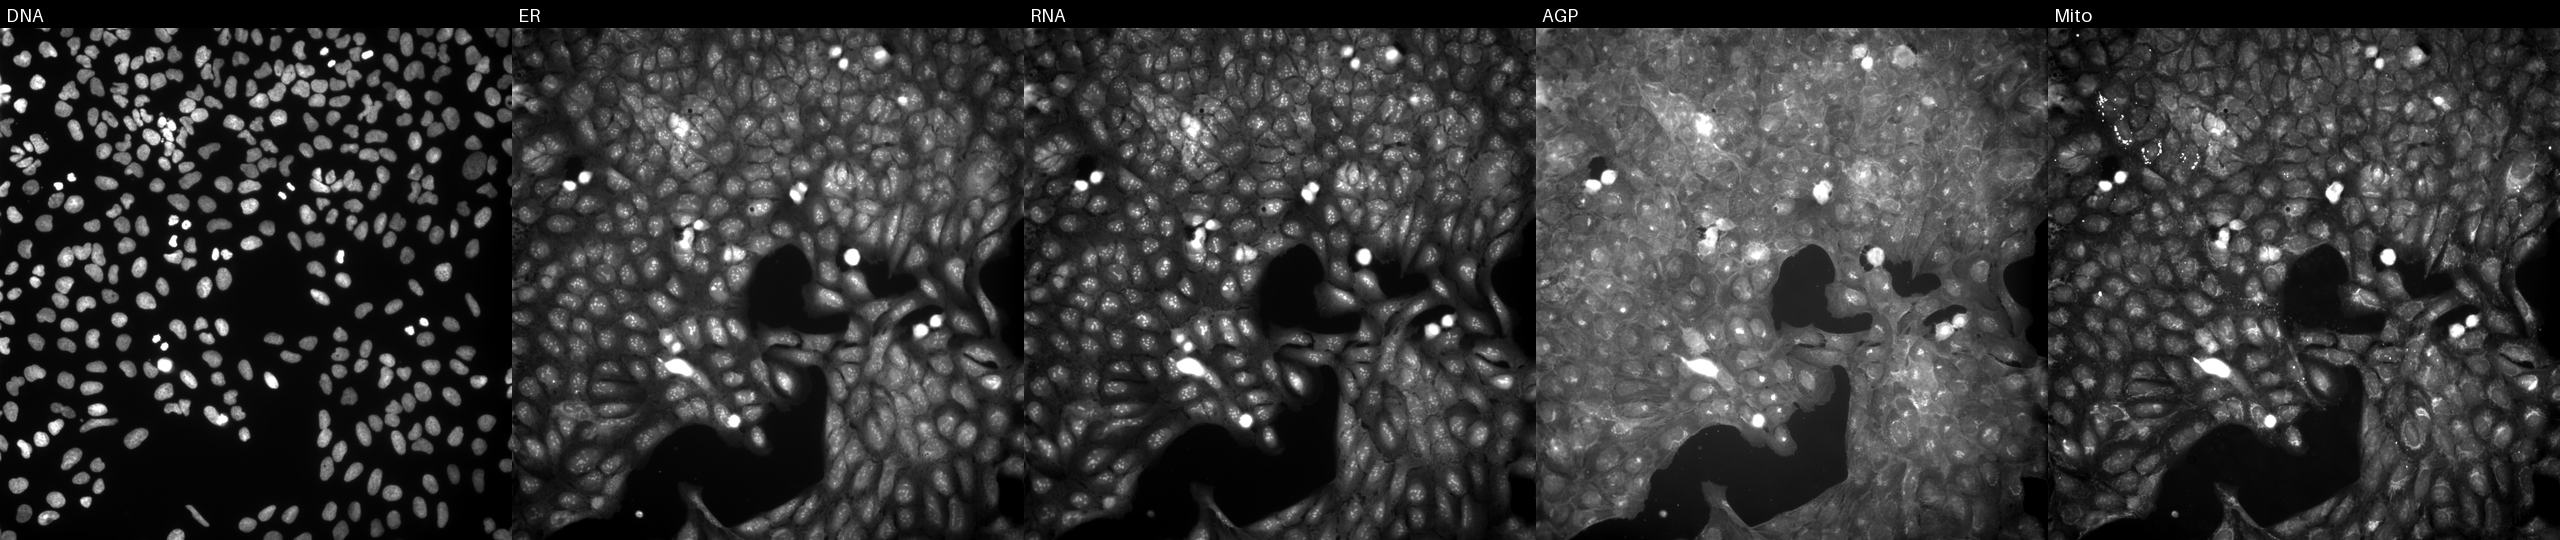
High-content fluorescence microscopy (Cell Painting). Cell line: U2OS. Perturbation: treated with DMSO vehicle only (negative control) (JUMP id JCP2022_033924). Channels (left→right): Hoechst 33342, concanavalin A, SYTO 14, phalloidin and WGA, MitoTracker. Source 9, plate GR00003382, well F26.